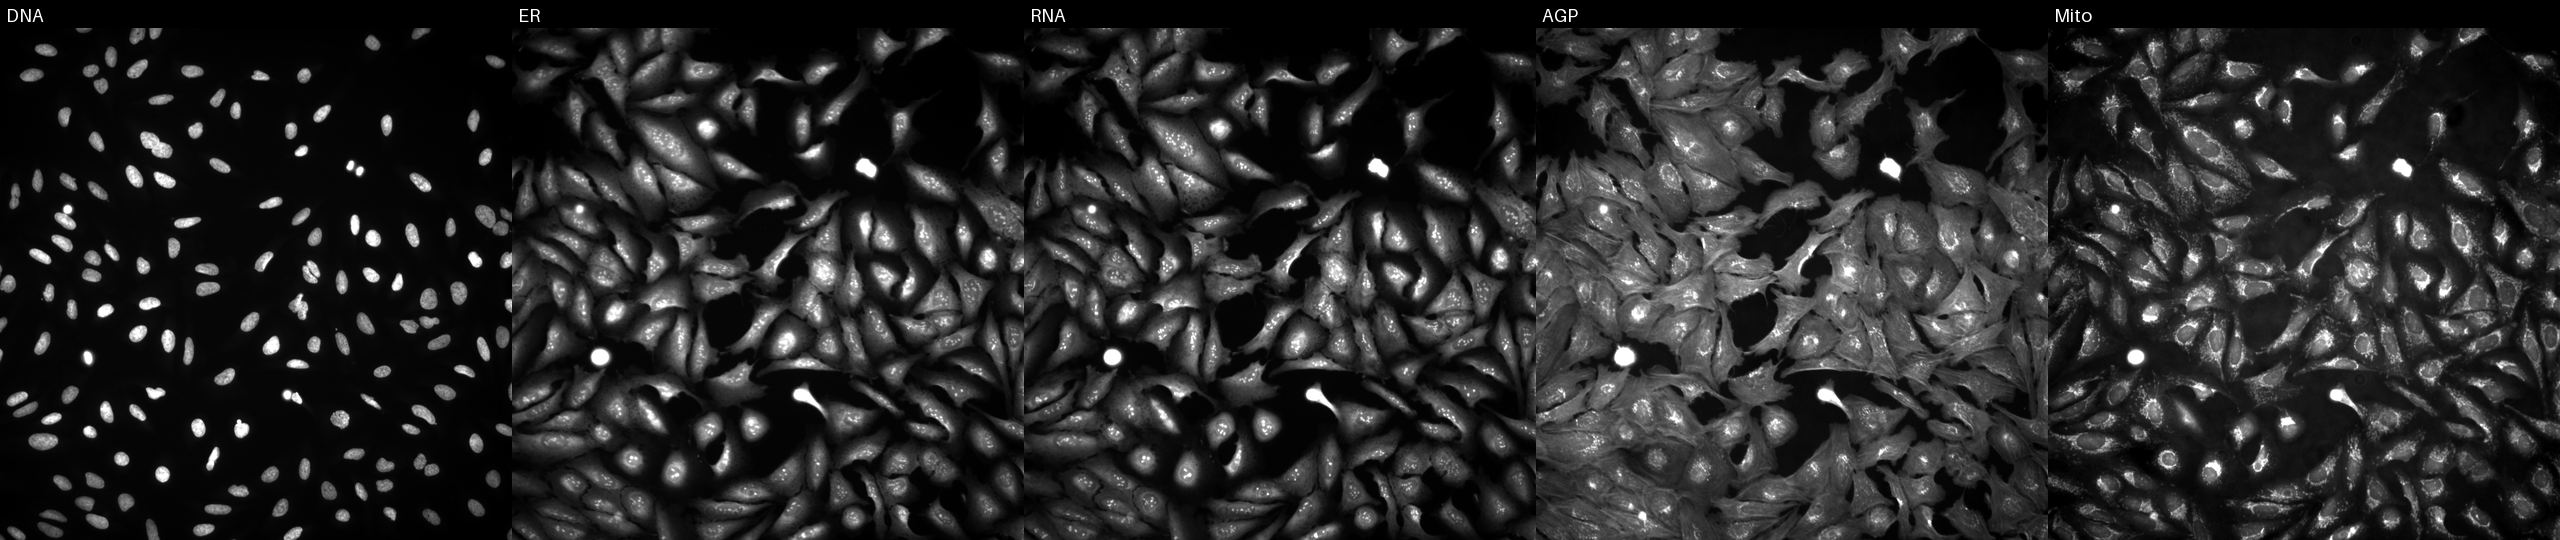
Panels show, left to right, Hoechst 33342, concanavalin A, SYTO 14, phalloidin and WGA, MitoTracker. U2OS osteosarcoma cells with SH3BP5L overexpressed (ORF). Cell Painting assay, JUMP-CP dataset. Source 4, plate BR00124784, well C02.